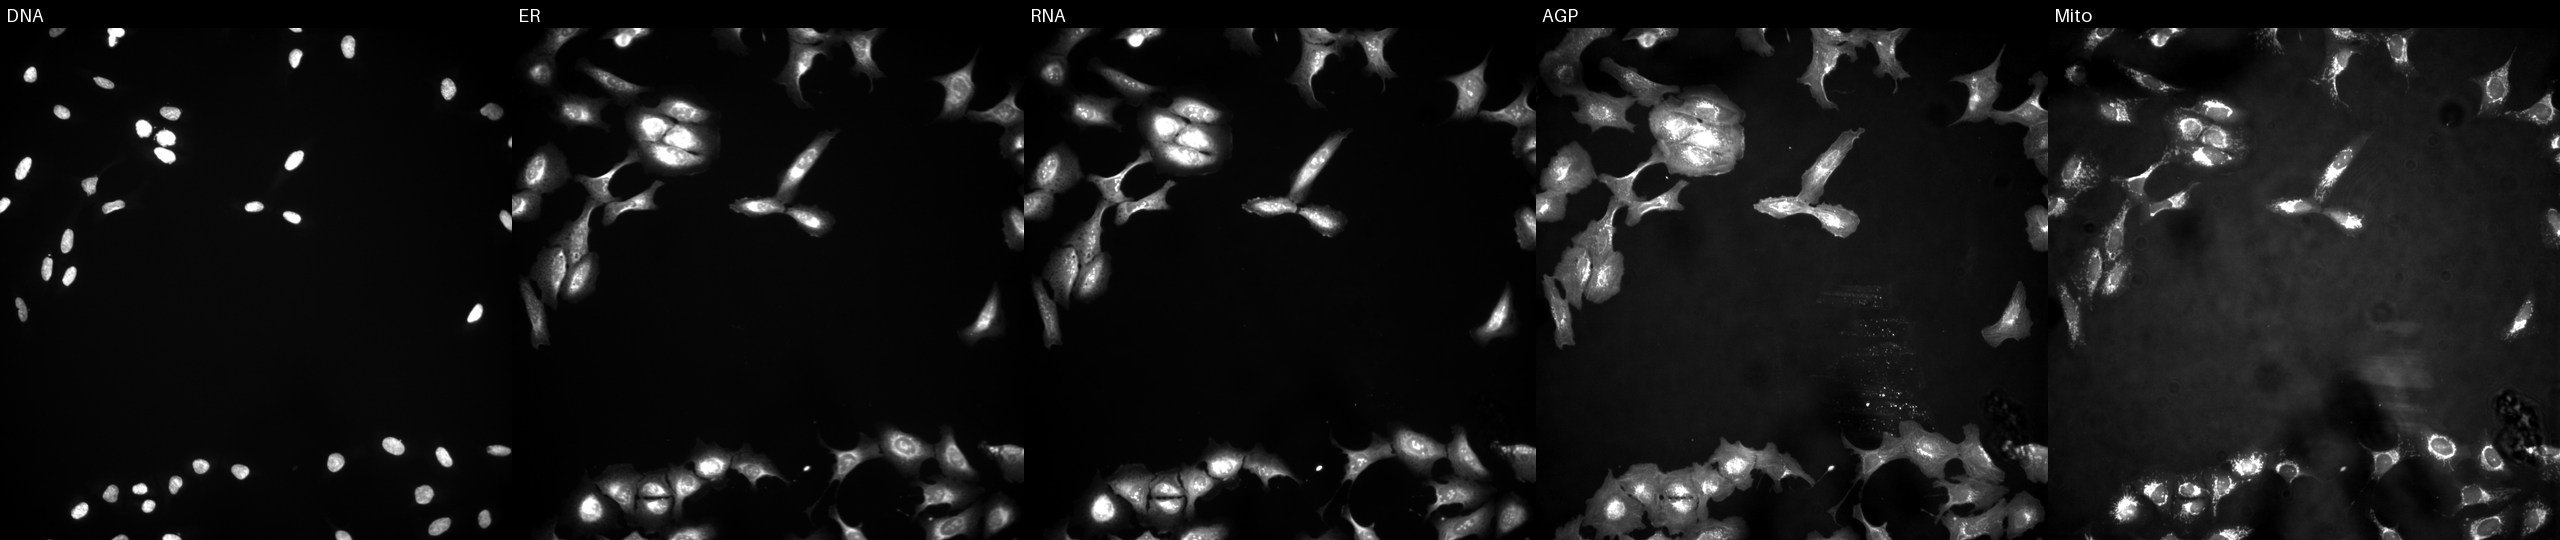
High-content fluorescence microscopy (Cell Painting). Cell line: U2OS. Perturbation: overexpressing TMEM47 via ORF transduction (JUMP id JCP2022_908500). The five panels, left to right, show DNA, ER, RNA, AGP, and Mito.